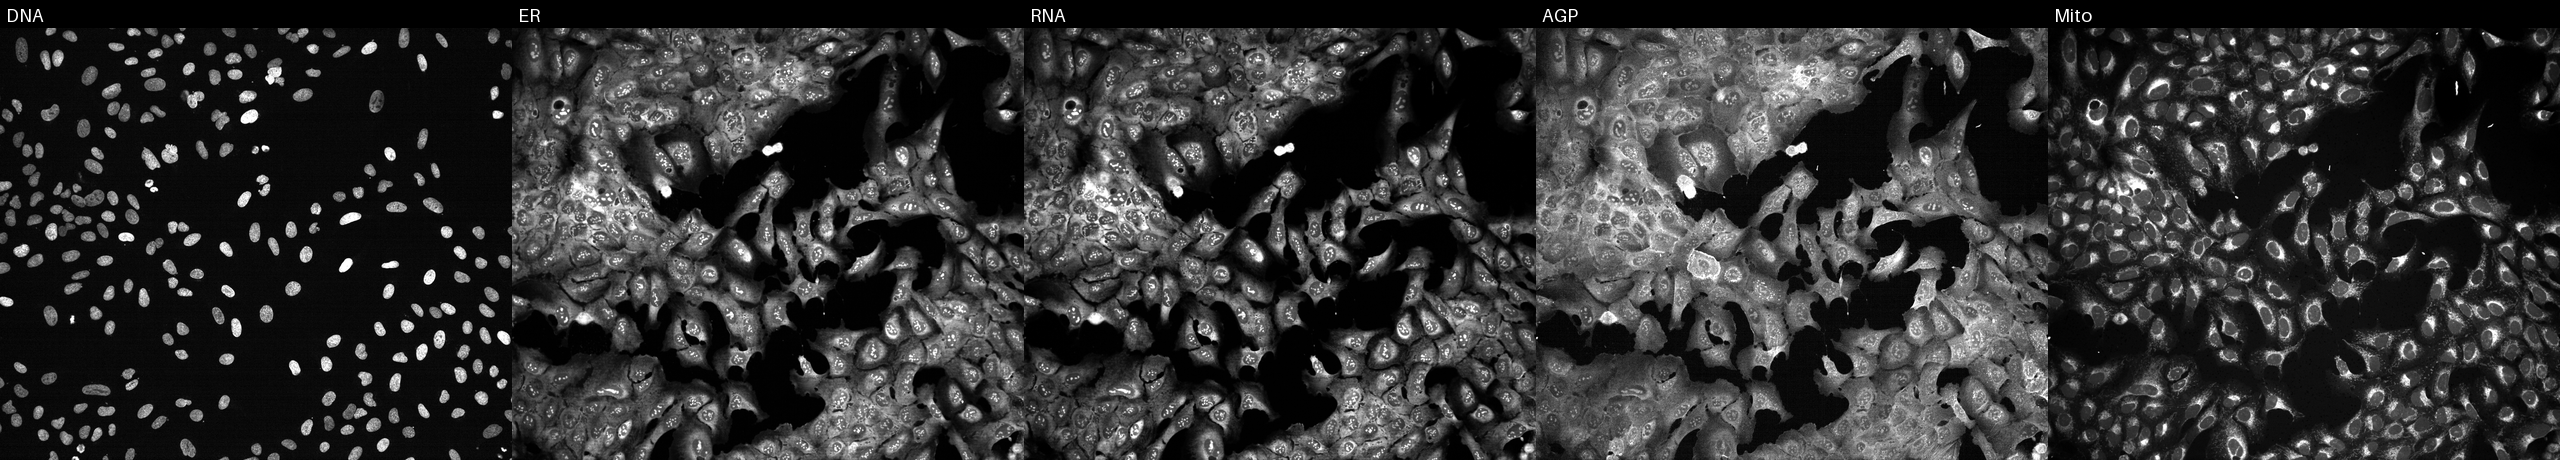
U2OS cells, Cell Painting assay, following CRISPR knockout of ABCC10 (JUMP id JCP2022_800041). Panels show, left to right, DNA, ER, RNA, AGP, and Mito. Each panel is percentile-stretched 16-bit fluorescence. Source 13, plate CP-CC9-R3-02, well M05.